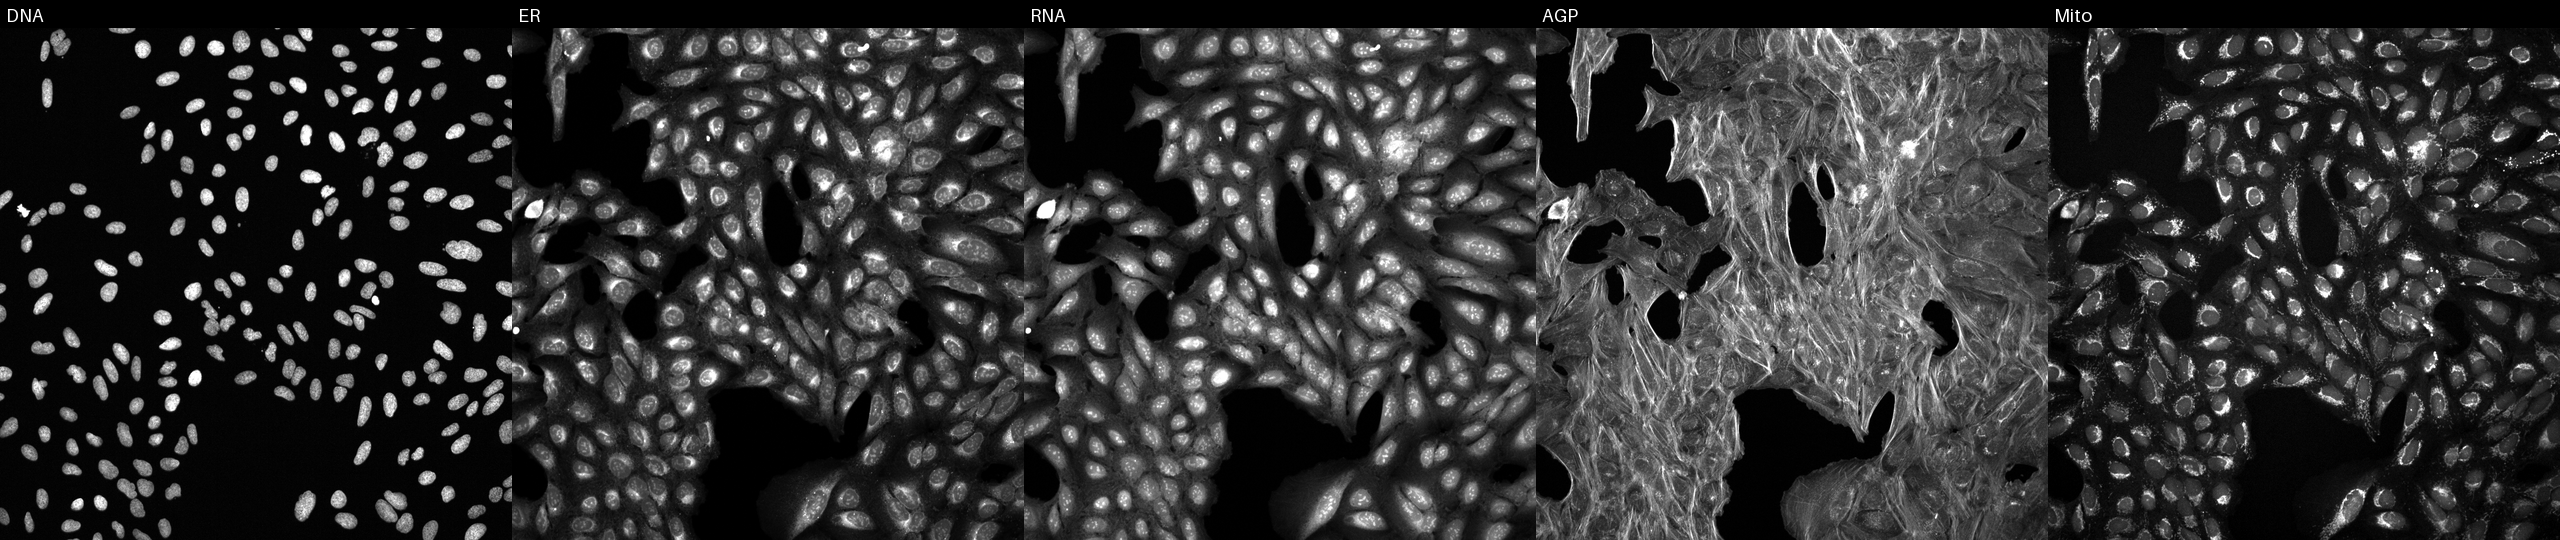
JUMP Cell Painting — TARGET2 plate. U2OS cells exposed to the positive-control compound aloxistatin. From left to right: Hoechst 33342, concanavalin A, SYTO 14, phalloidin and WGA, MitoTracker.